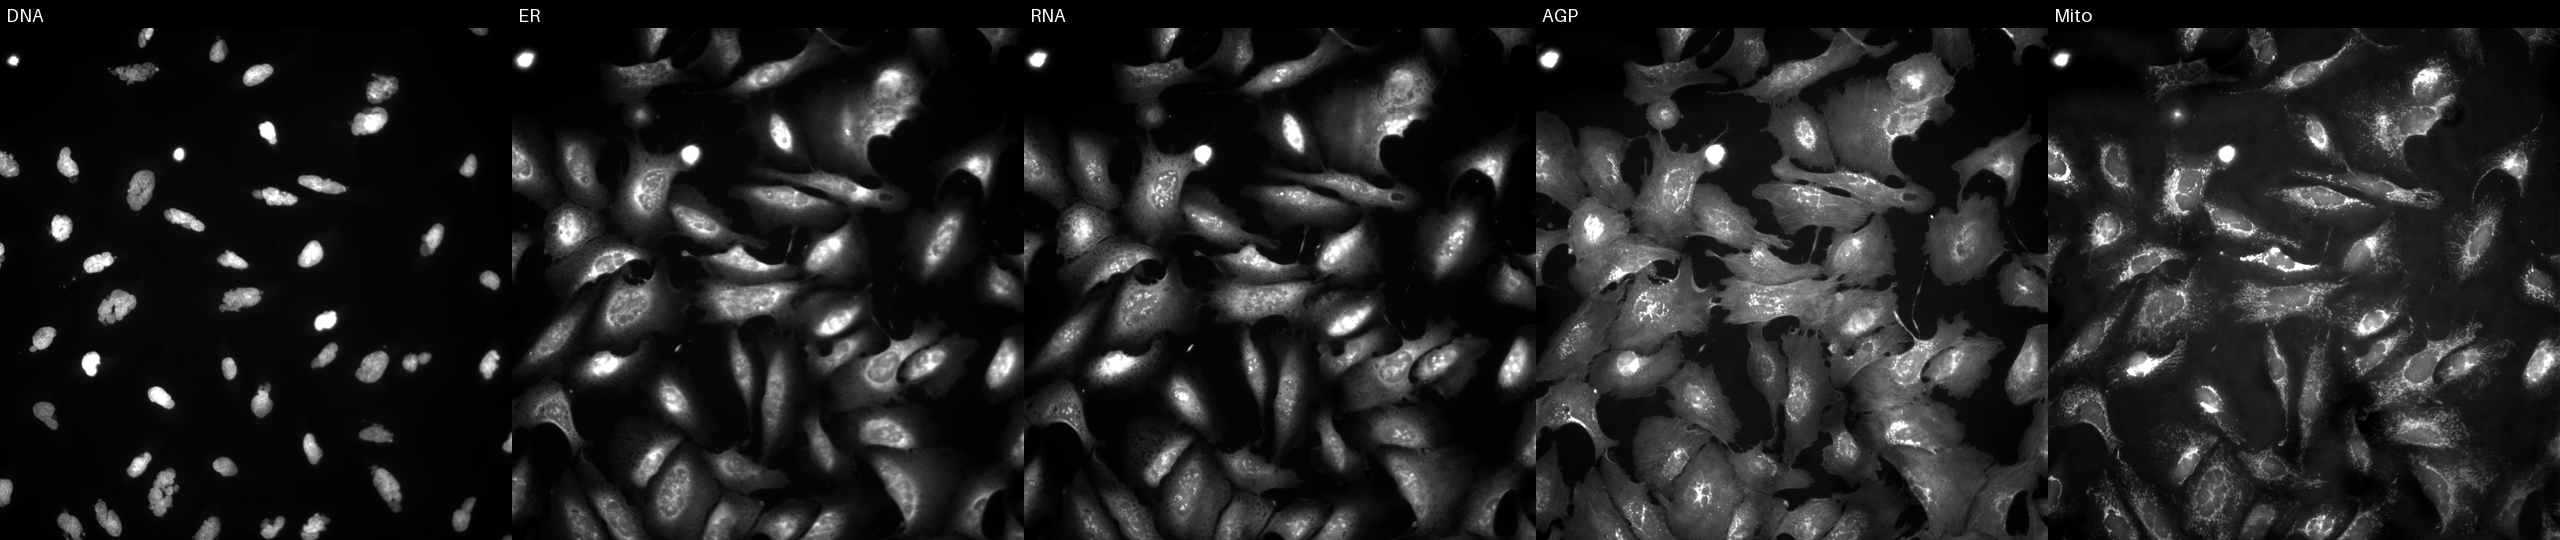
Five-channel Cell Painting image of U2OS cells exposed to the positive-control compound AMG900 (JUMP id JCP2022_037716). From left to right: DNA (nuclei); ER (endoplasmic reticulum); RNA (nucleoli and cytoplasmic RNA); AGP (actin cytoskeleton, Golgi, and plasma membrane); Mito (mitochondria).